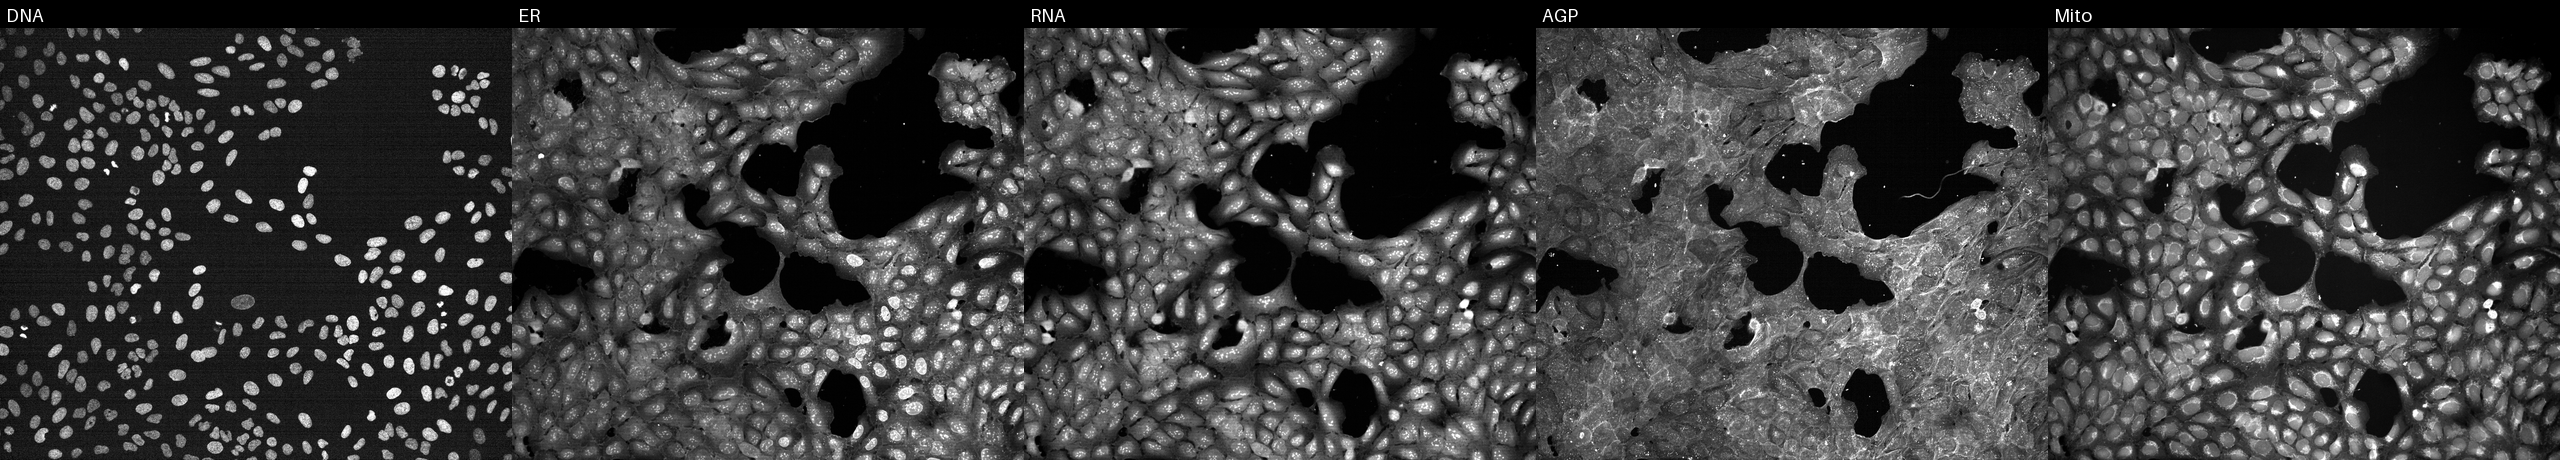
This image strip shows the five Cell Painting channels for a single field of U2OS cells exposed to a small-molecule compound (InChIKey XXYGTCZJJLTAGH-UHFFFAOYSA-N). The five panels, left to right, show Hoechst 33342, concanavalin A, SYTO 14, phalloidin and WGA, MitoTracker. Source 7, plate CP1-SC1-25, well J06.